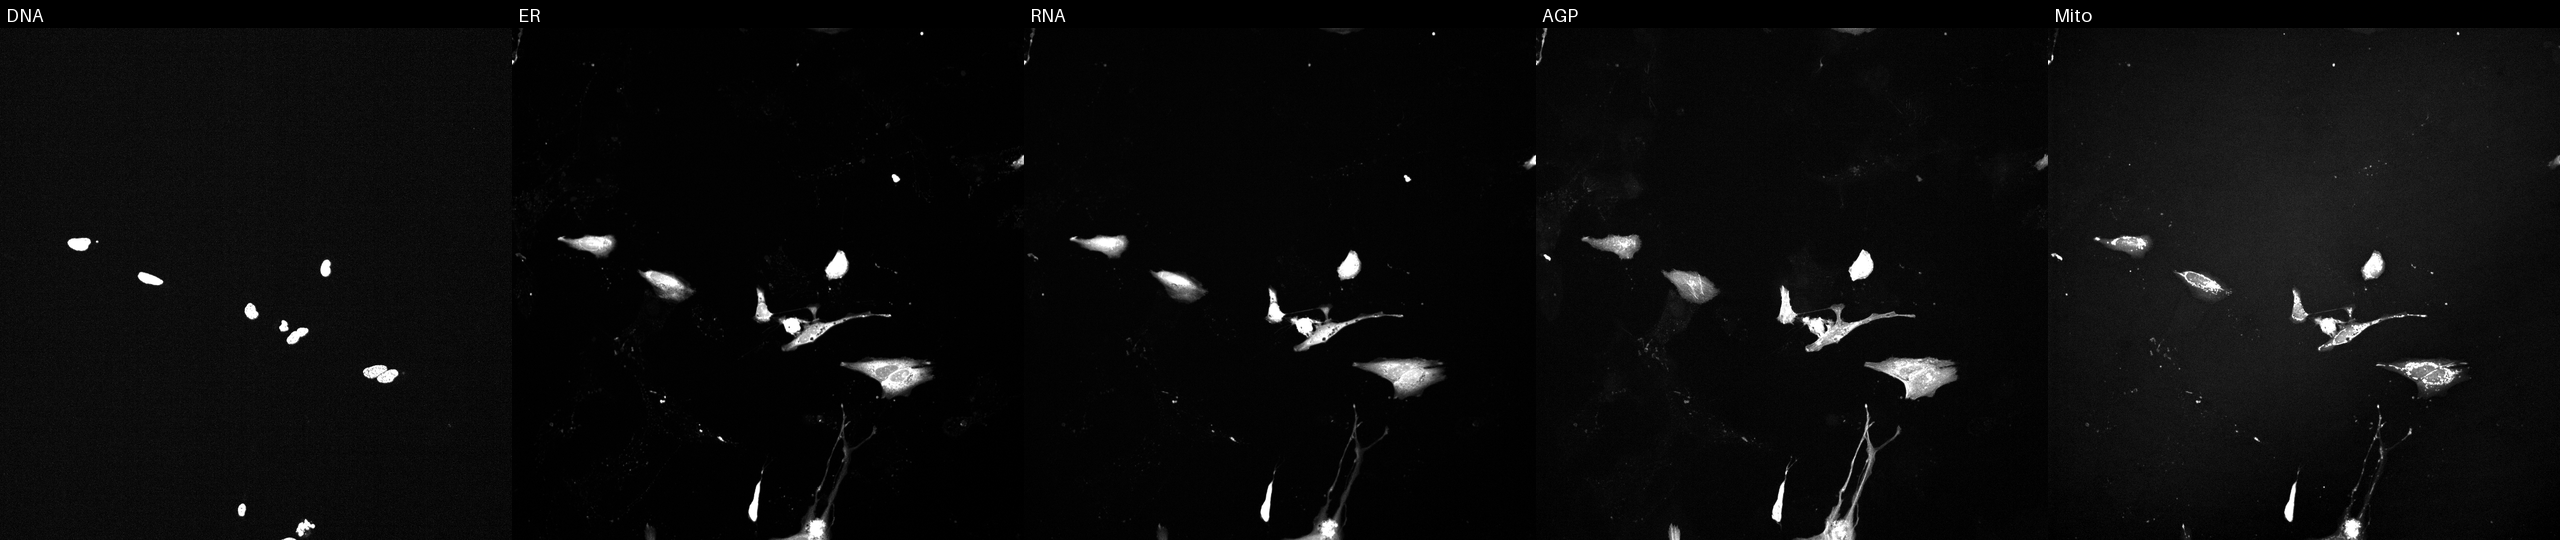
This image strip shows the five Cell Painting channels for a single field of U2OS cells treated with a small-molecule compound (InChIKey VXBAJLGYBMTJCY-UHFFFAOYSA-N) [SMILES: CN1CC=CCCOc2cccc(c2)-c2ccnc(n2)Nc2cccc(c2)C1] (JUMP id JCP2022_096865). Panels show, left to right, DNA, ER, RNA, AGP, and Mito.